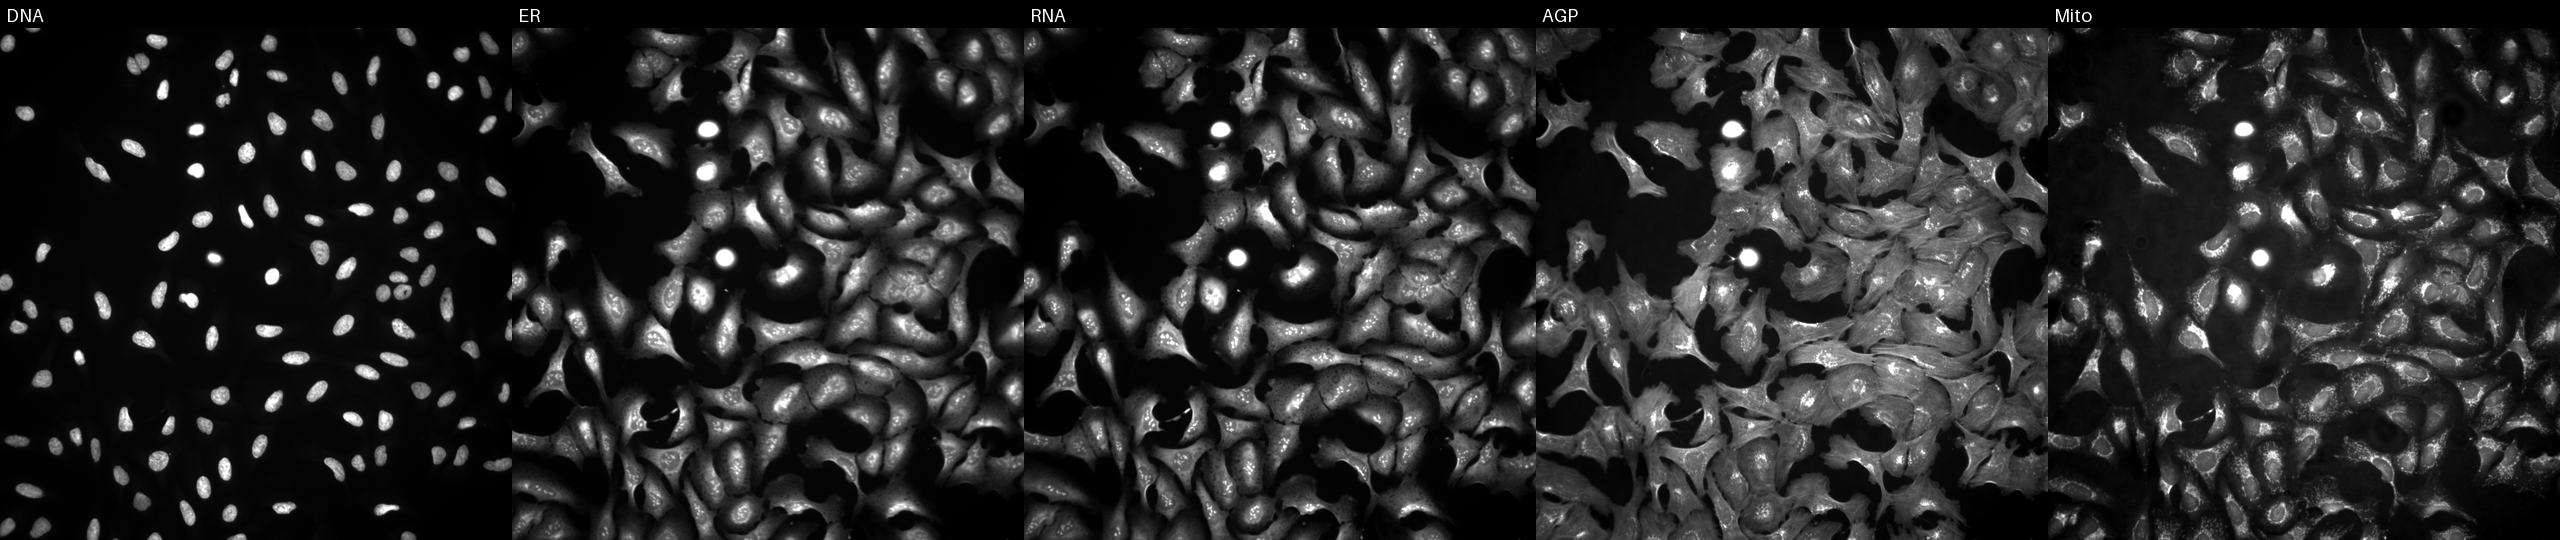
Five-channel Cell Painting image of U2OS cells transduced with an ORF construct for CIRBP-AS1. Channels (left→right): DNA, ER, RNA, AGP, and Mito.